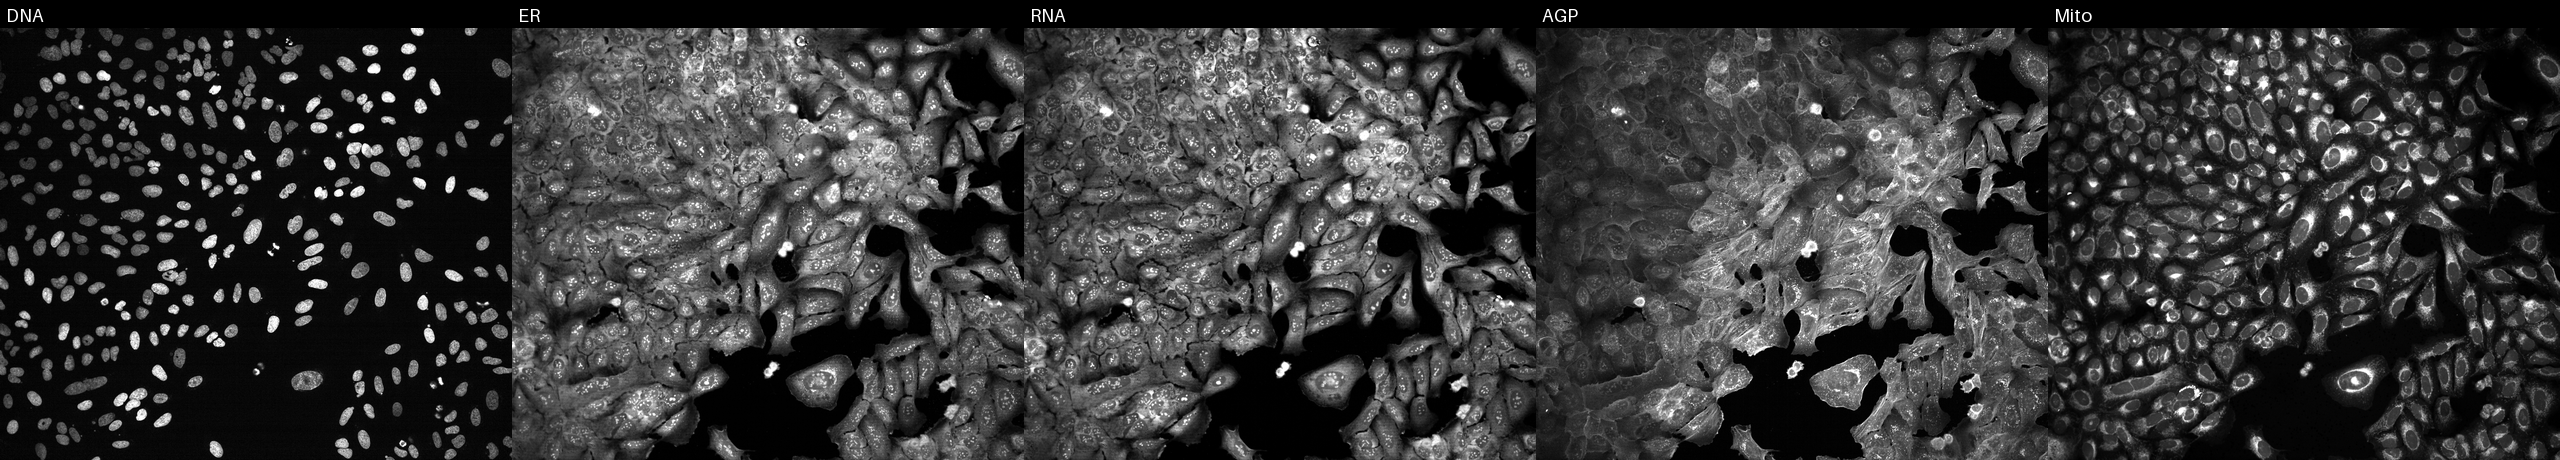
High-content fluorescence microscopy (Cell Painting). Cell line: U2OS. Perturbation: CRISPR-edited to disrupt ADAMTS4 (JUMP id JCP2022_800199). From left to right: Hoechst 33342, concanavalin A, SYTO 14, phalloidin and WGA, MitoTracker. Source 13, plate CP-CC9-R6-19, well E22.